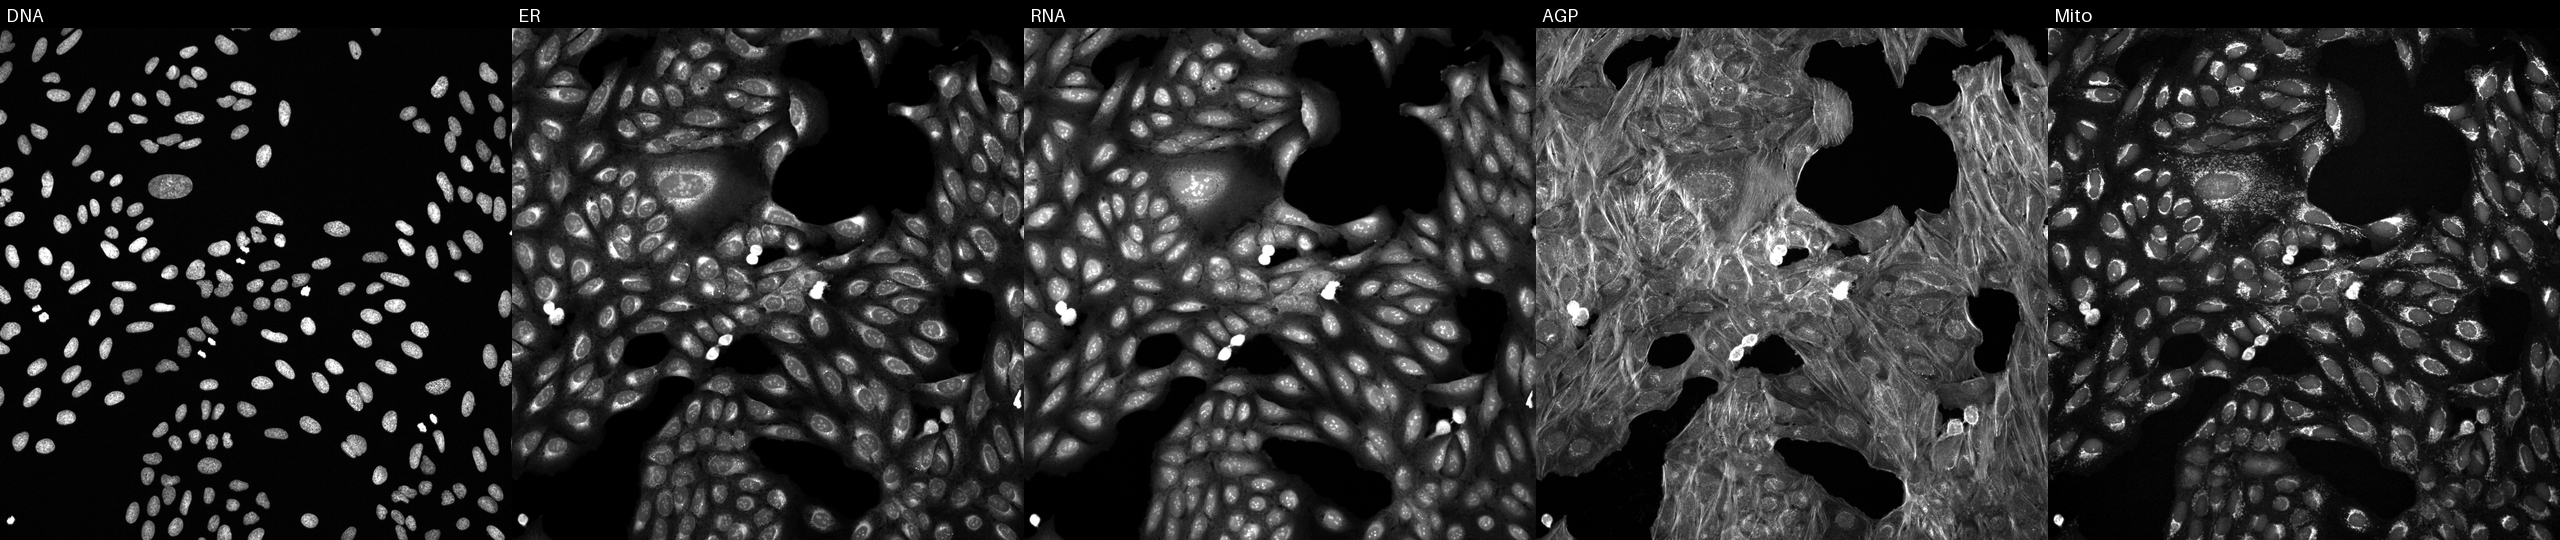
High-content fluorescence microscopy (Cell Painting). Cell line: U2OS. Perturbation: perturbed with a small-molecule compound (InChIKey CYAALZKNLBPNRM-UHFFFAOYSA-N). The five panels, left to right, show Hoechst 33342, concanavalin A, SYTO 14, phalloidin and WGA, MitoTracker. Source 6, plate 110000293082, well D15.